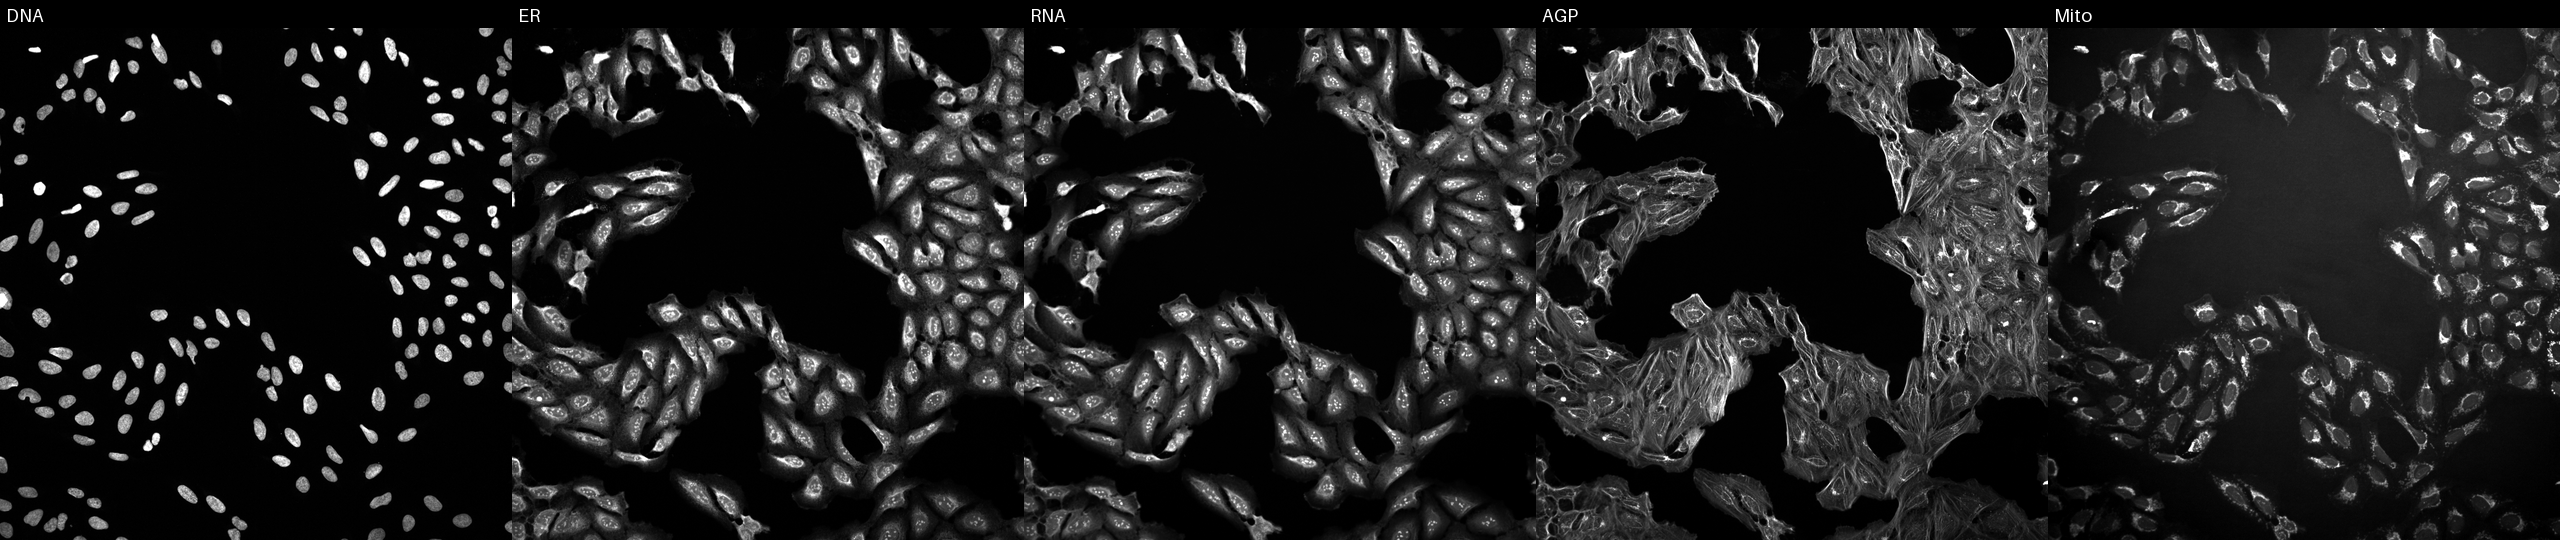
Channels (left→right): DNA (nuclei); ER (endoplasmic reticulum); RNA (nucleoli and cytoplasmic RNA); AGP (actin cytoskeleton, Golgi, and plasma membrane); Mito (mitochondria). U2OS osteosarcoma cells exposed to a small-molecule compound (InChIKey QIHBWVVVRYYYRO-UHFFFAOYSA-N) (JUMP id JCP2022_073628). Cell Painting assay, JUMP-CP dataset. Source 10, plate Dest210727-153003, well E06.